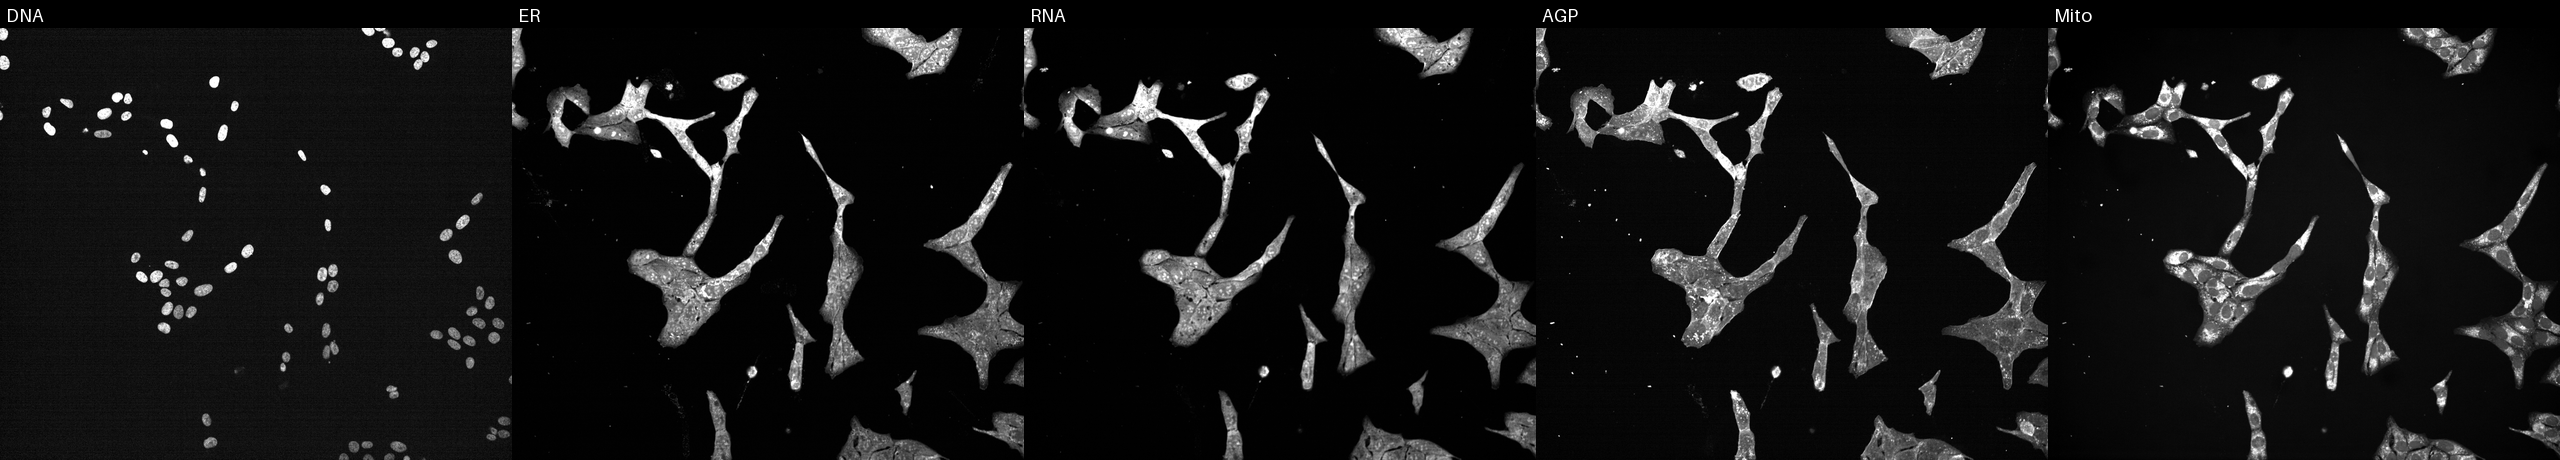
JUMP Cell Painting — TARGET2 plate. U2OS cells treated with a small-molecule compound (InChIKey VHHVPDKNKPNKHY-UHFFFAOYSA-N) (JUMP id JCP2022_093956). Panels show, left to right, DNA, ER, RNA, AGP, and Mito.